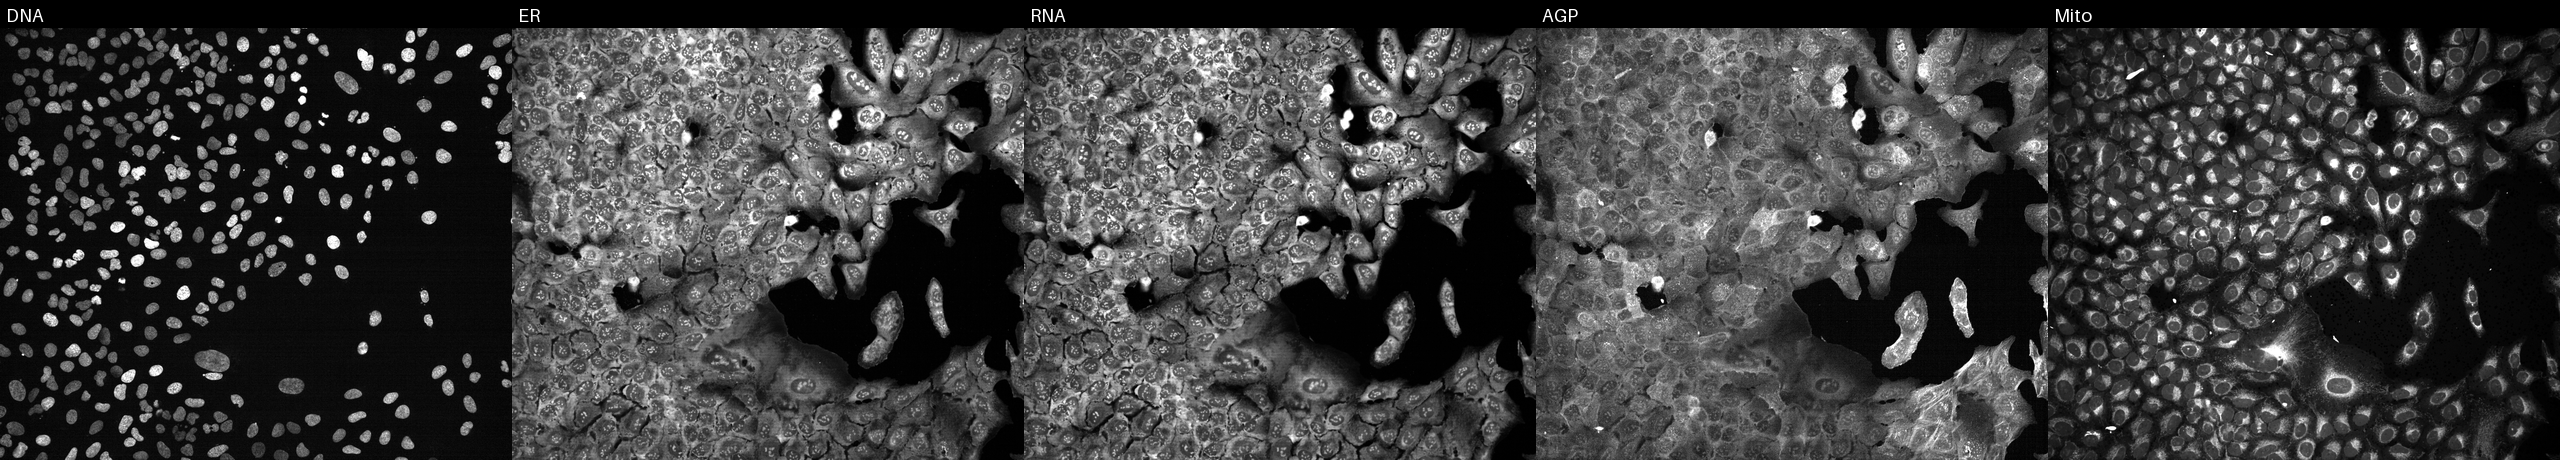
High-content fluorescence microscopy (Cell Painting). Cell line: U2OS. Perturbation: with ADH1B knocked out by CRISPR (JUMP id JCP2022_800256). Panels show, left to right, Hoechst 33342, concanavalin A, SYTO 14, phalloidin and WGA, MitoTracker. Source 13, plate CP-CC9-R2-01, well M11.